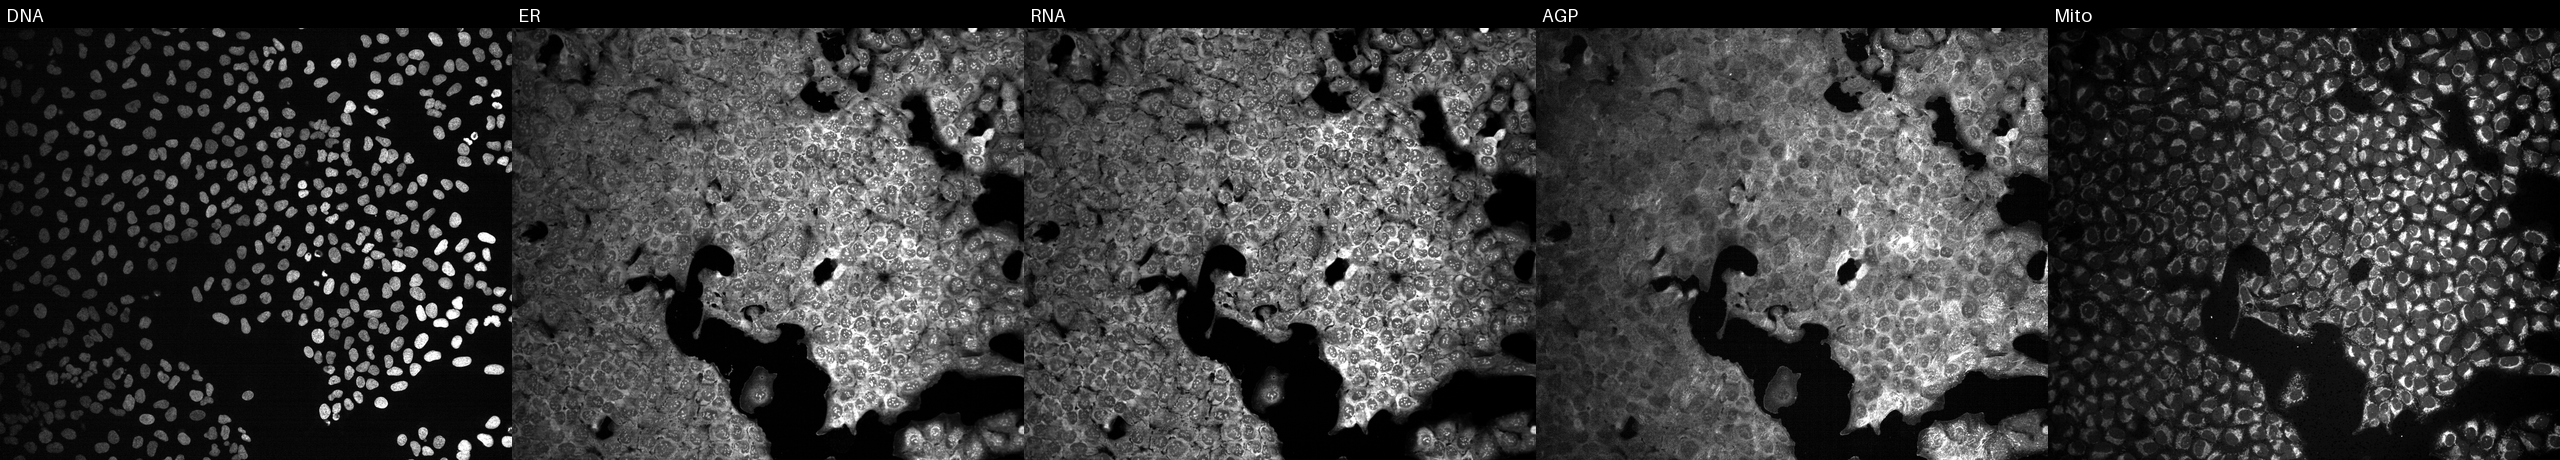
U2OS cells, Cell Painting assay, treated with NVS-PAK1-1 (positive-control compound) (JUMP id JCP2022_064022). From left to right: Hoechst 33342, concanavalin A, SYTO 14, phalloidin and WGA, MitoTracker. Each panel is percentile-stretched 16-bit fluorescence.